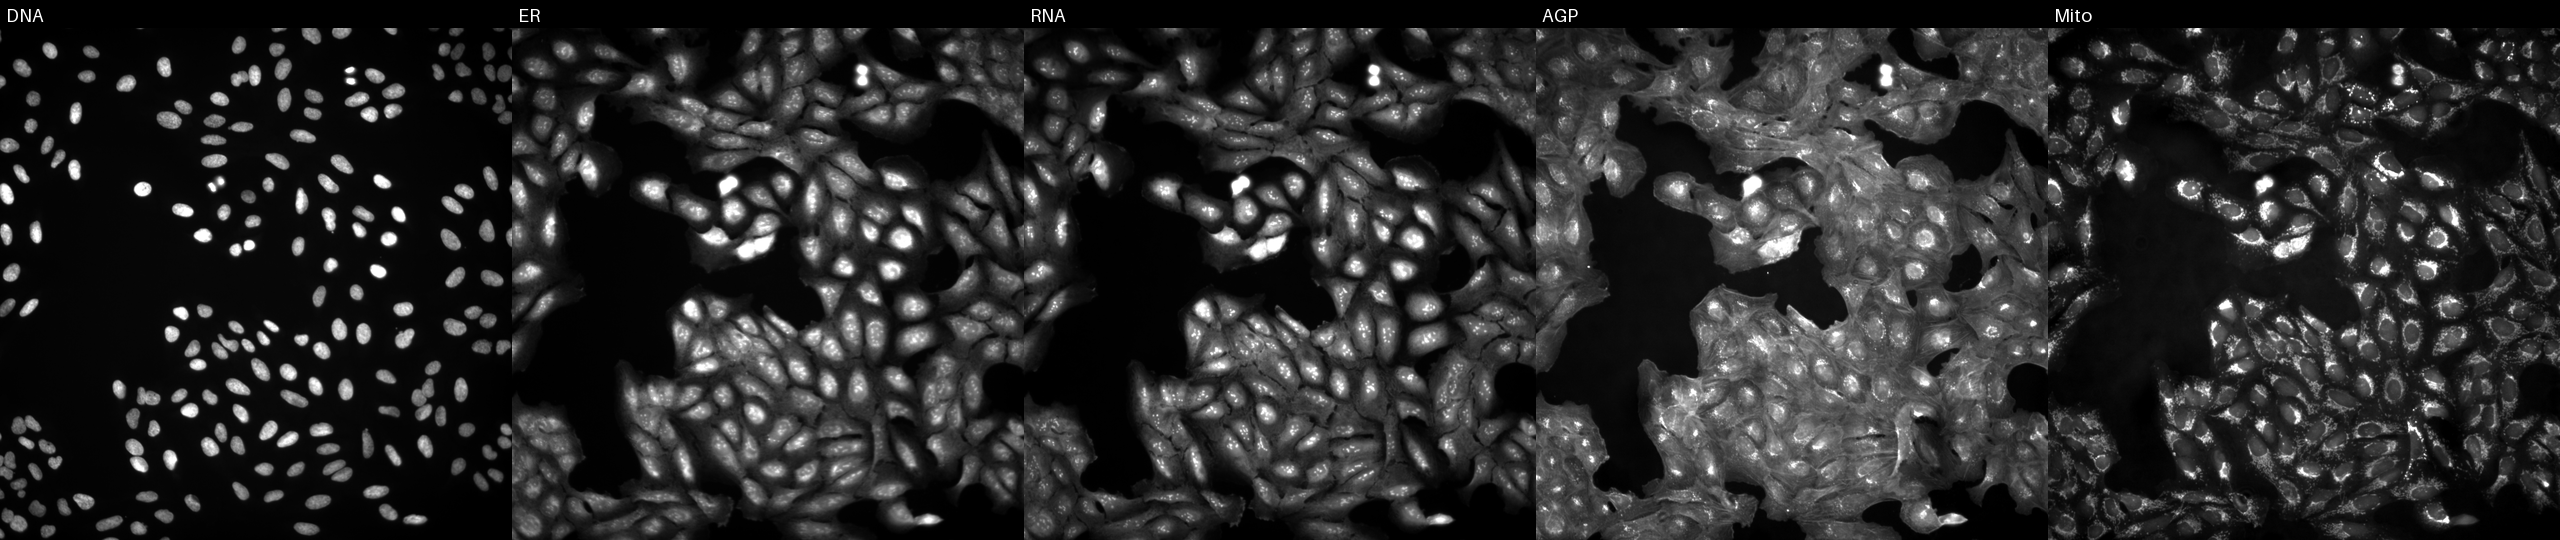
High-content fluorescence microscopy (Cell Painting). Cell line: U2OS. Perturbation: in an empty control well (no perturbation). The five panels, left to right, show DNA, ER, RNA, AGP, and Mito. Source 4, plate BR00123946, well P09.